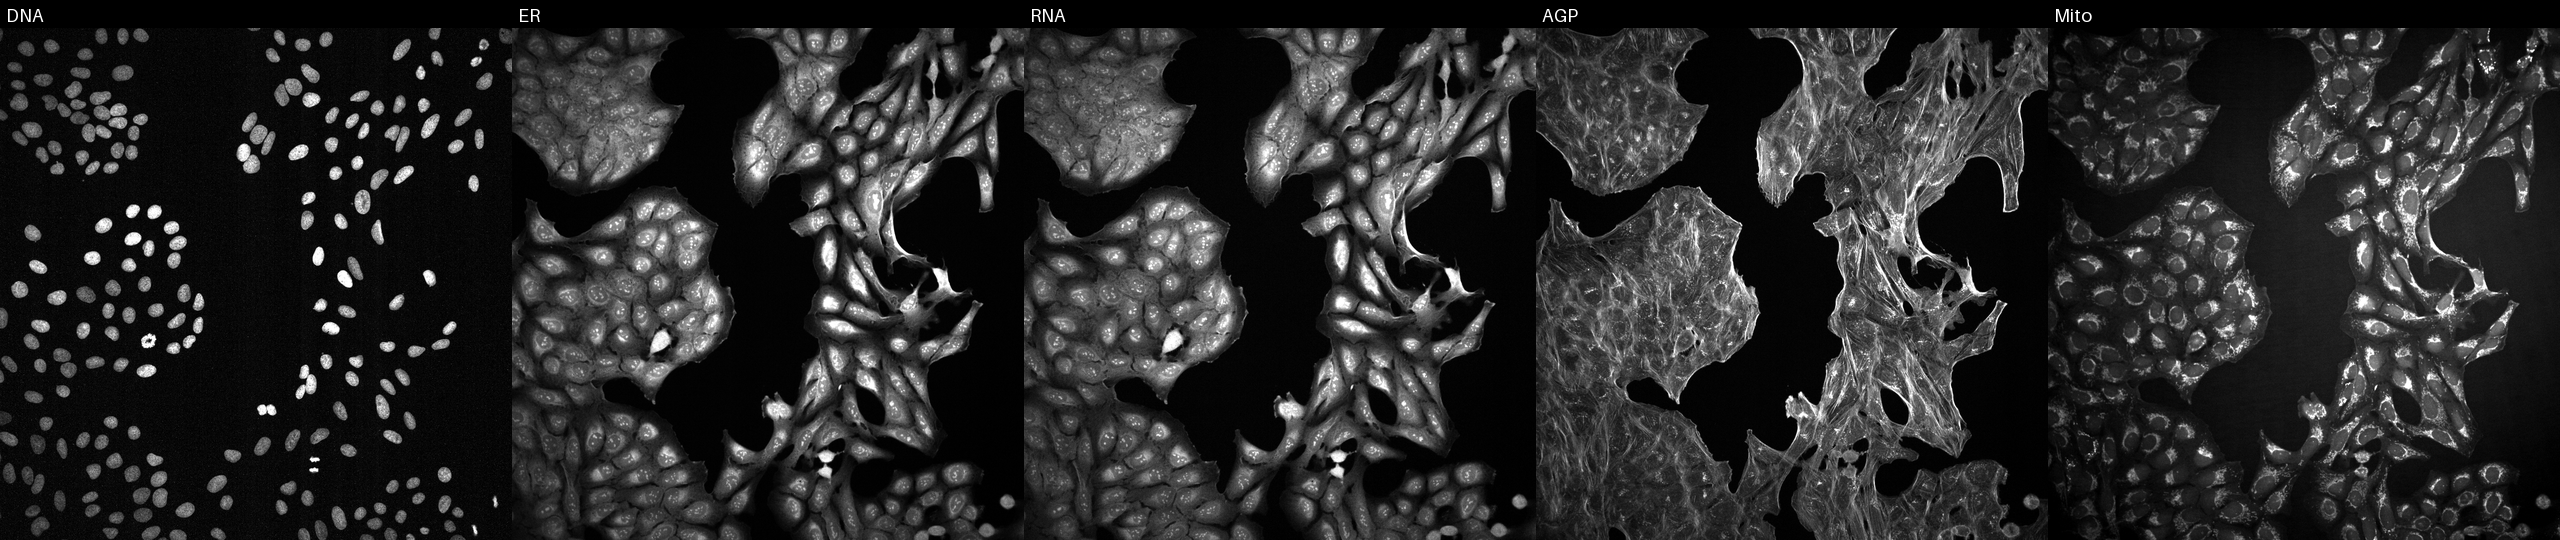
JUMP Cell Painting — TARGET2 plate. U2OS cells perturbed with a small-molecule compound (JUMP id JCP2022_059103). Channels (left→right): DNA (nuclei); ER (endoplasmic reticulum); RNA (nucleoli and cytoplasmic RNA); AGP (actin cytoskeleton, Golgi, and plasma membrane); Mito (mitochondria).